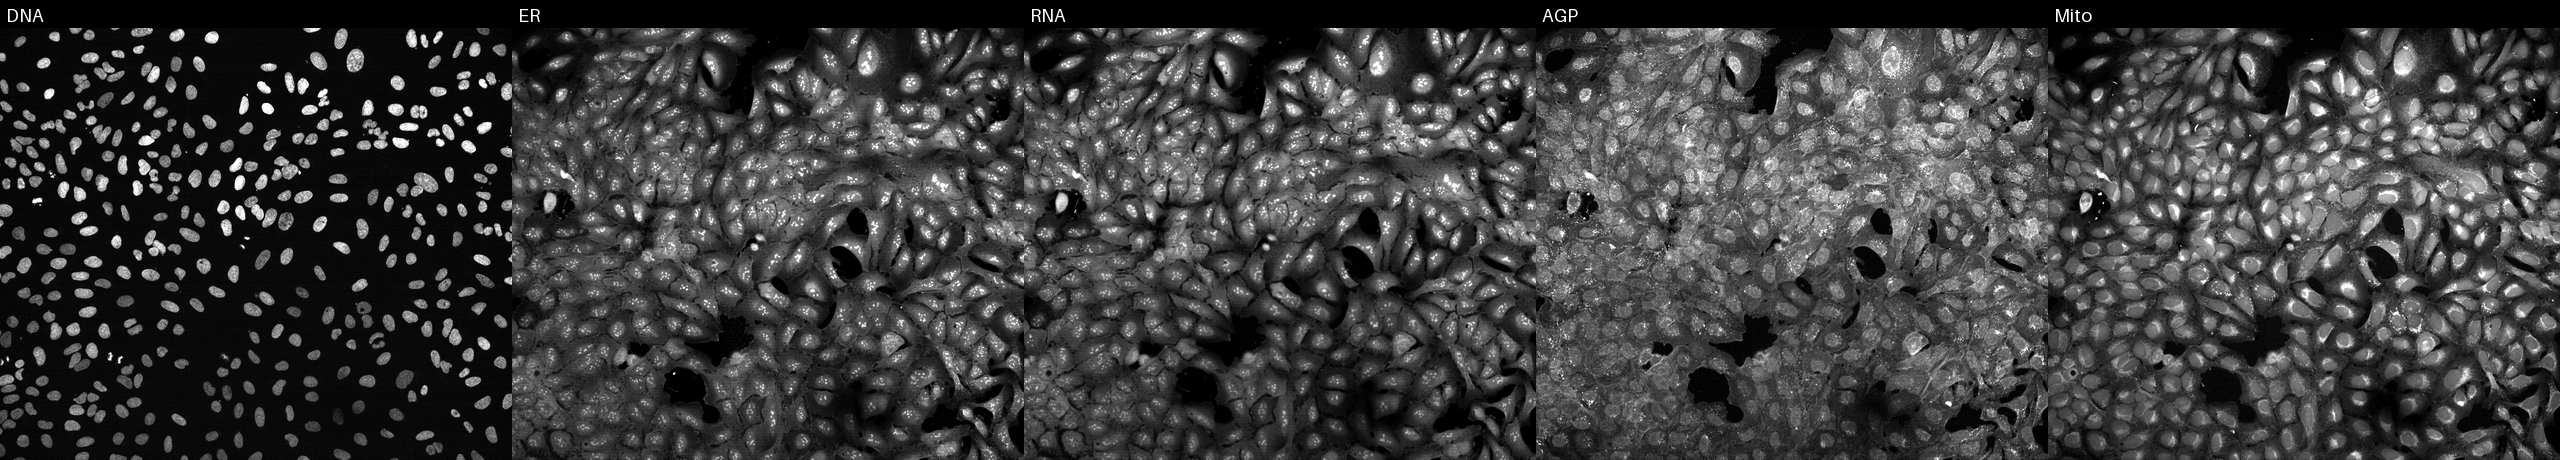
This image strip shows the five Cell Painting channels for a single field of U2OS cells with ASNSD1 knocked out by CRISPR (JUMP id JCP2022_800651). Panels show, left to right, Hoechst 33342, concanavalin A, SYTO 14, phalloidin and WGA, MitoTracker.